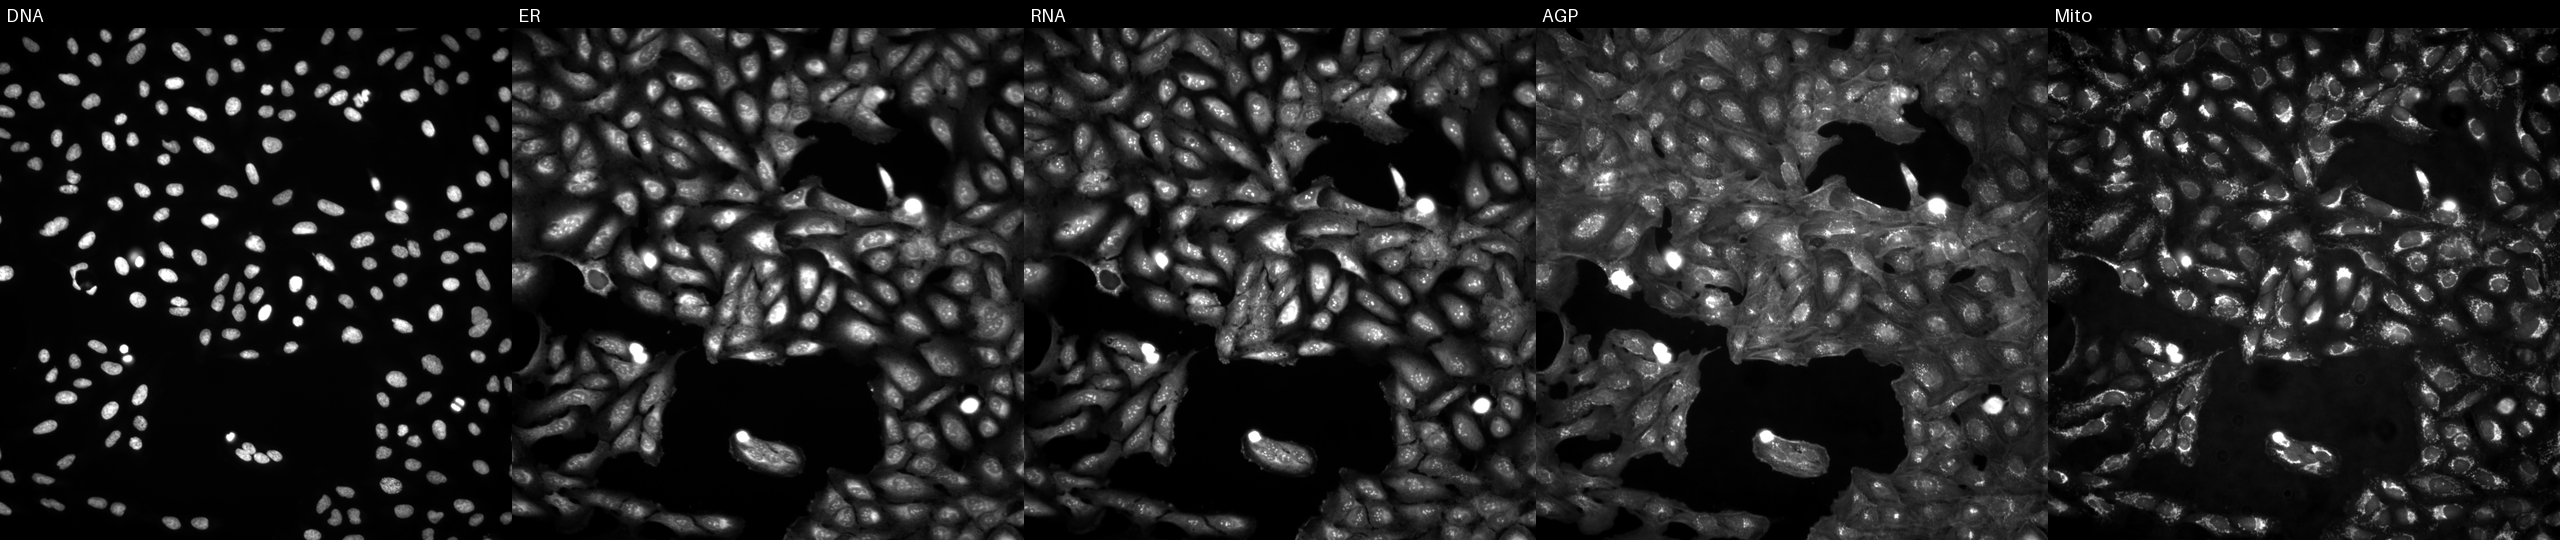
JUMP Cell Painting — ORF plate. U2OS cells untreated (empty-well control). Channels (left→right): DNA (nuclei); ER (endoplasmic reticulum); RNA (nucleoli and cytoplasmic RNA); AGP (actin cytoskeleton, Golgi, and plasma membrane); Mito (mitochondria).